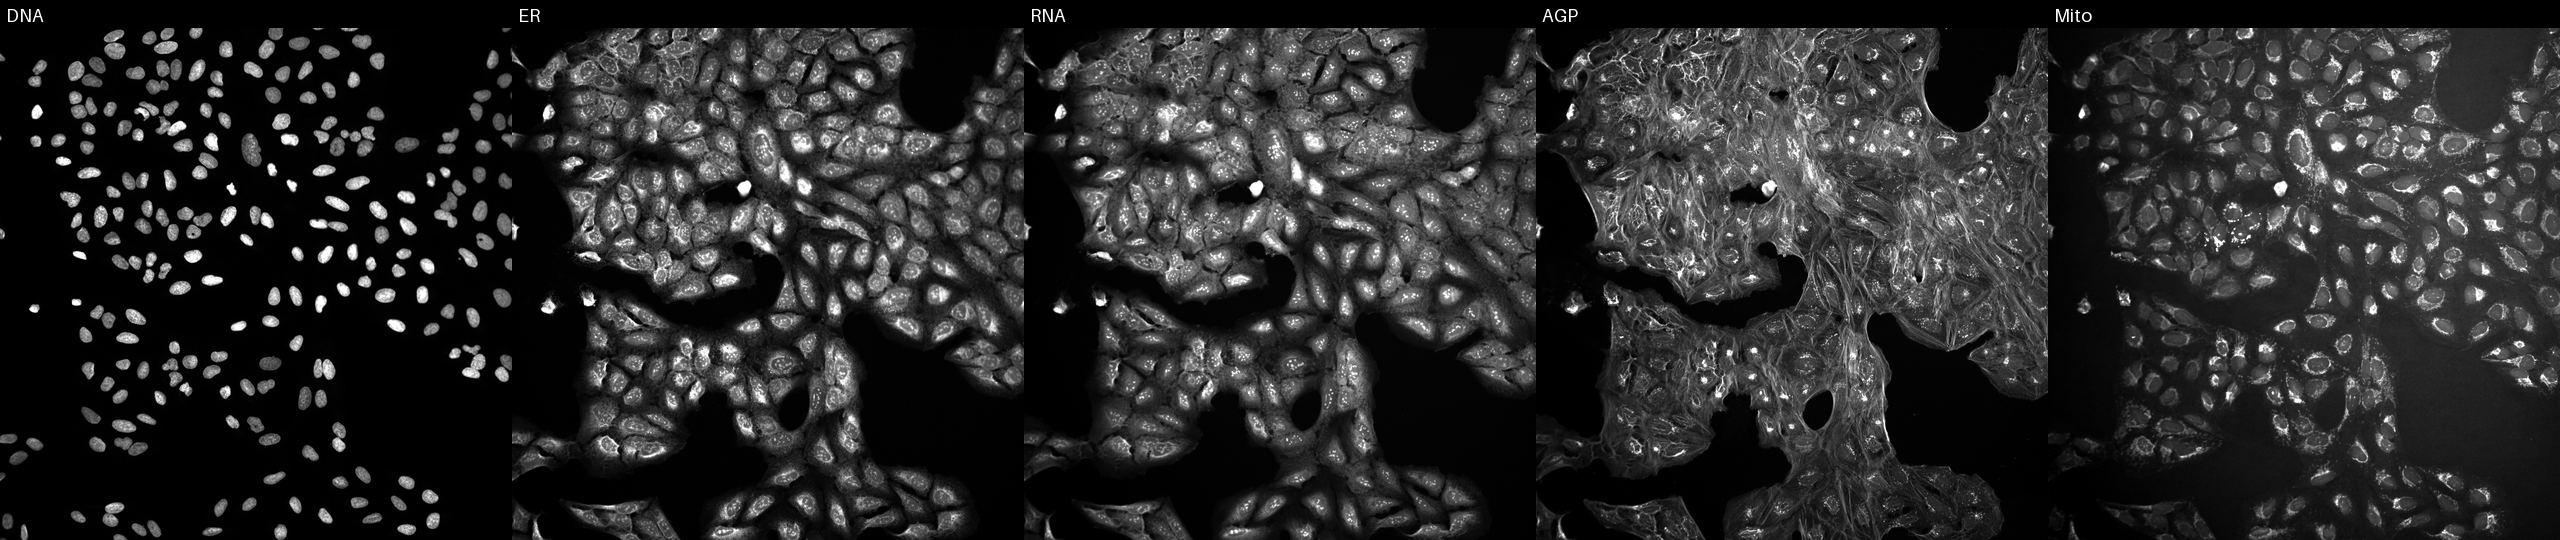
High-content fluorescence microscopy (Cell Painting). Cell line: U2OS. Perturbation: treated with a small-molecule compound (InChIKey YDHTUQIREIKUPI-UHFFFAOYSA-N) [SMILES: COc1ccc(Cl)cc1S(=O)(=O)N1CCCC(c2ccn(C)n2)C1] (JUMP id JCP2022_107724). From left to right: Hoechst 33342, concanavalin A, SYTO 14, phalloidin and WGA, MitoTracker. Source 10, plate Dest210531-152324, well G20.